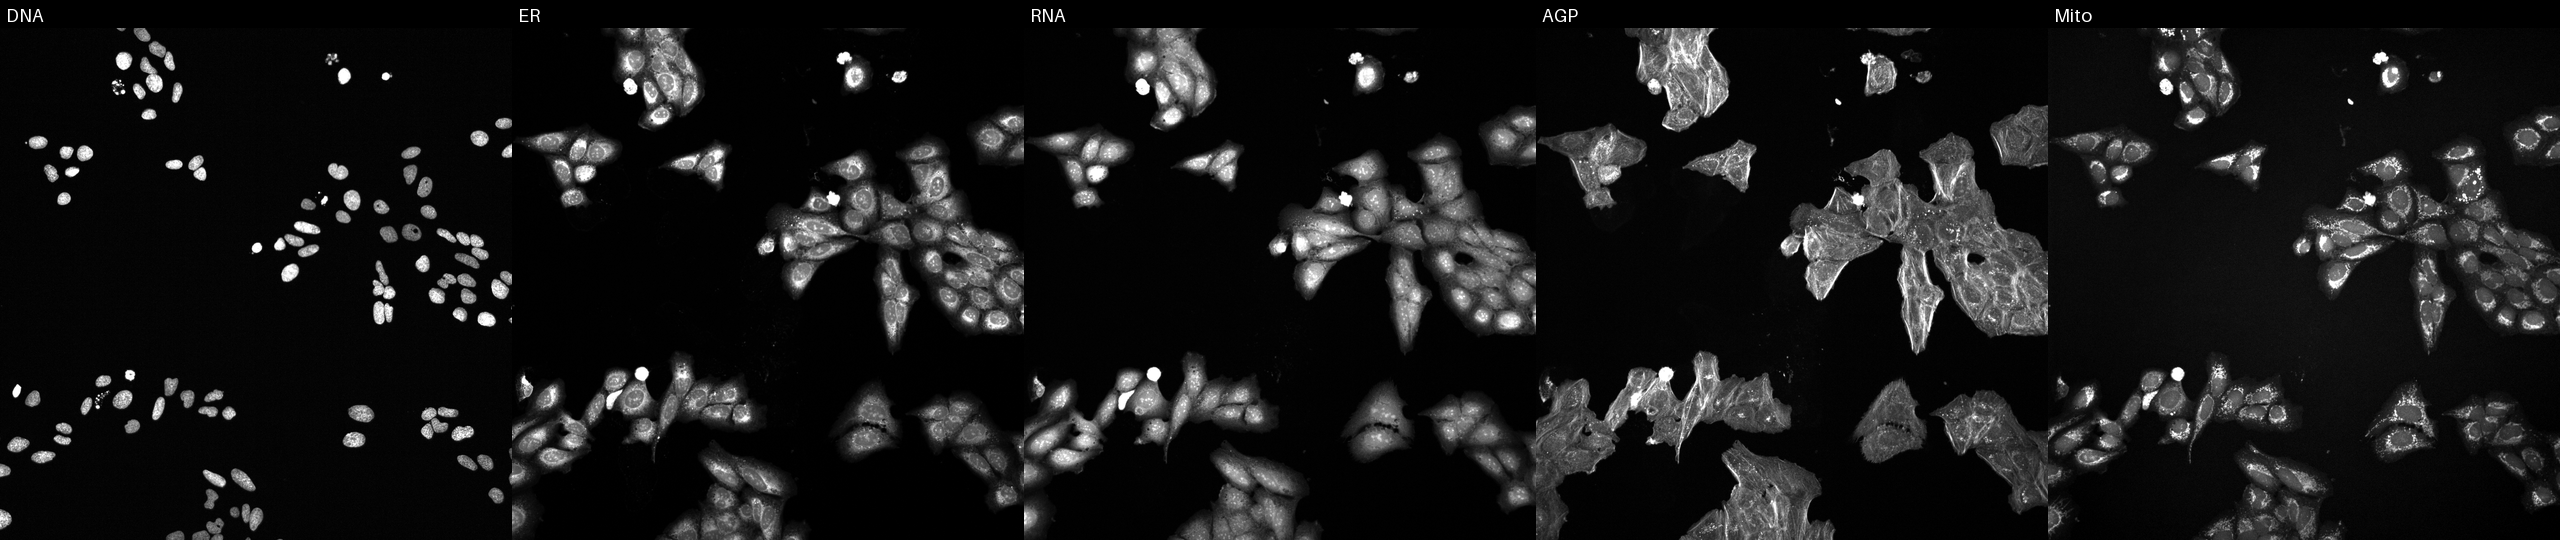
High-content fluorescence microscopy (Cell Painting). Cell line: U2OS. Perturbation: exposed to a small-molecule compound (InChIKey XXJWYDDUDKYVKI-UHFFFAOYSA-N) [SMILES: COc1cc2c(Oc3ccc4[nH]c(C)cc4c3F)ncnc2cc1OCCCN1CCCC1]. Panels show, left to right, Hoechst 33342, concanavalin A, SYTO 14, phalloidin and WGA, MitoTracker. Source 6, plate 110000293093, well M20.